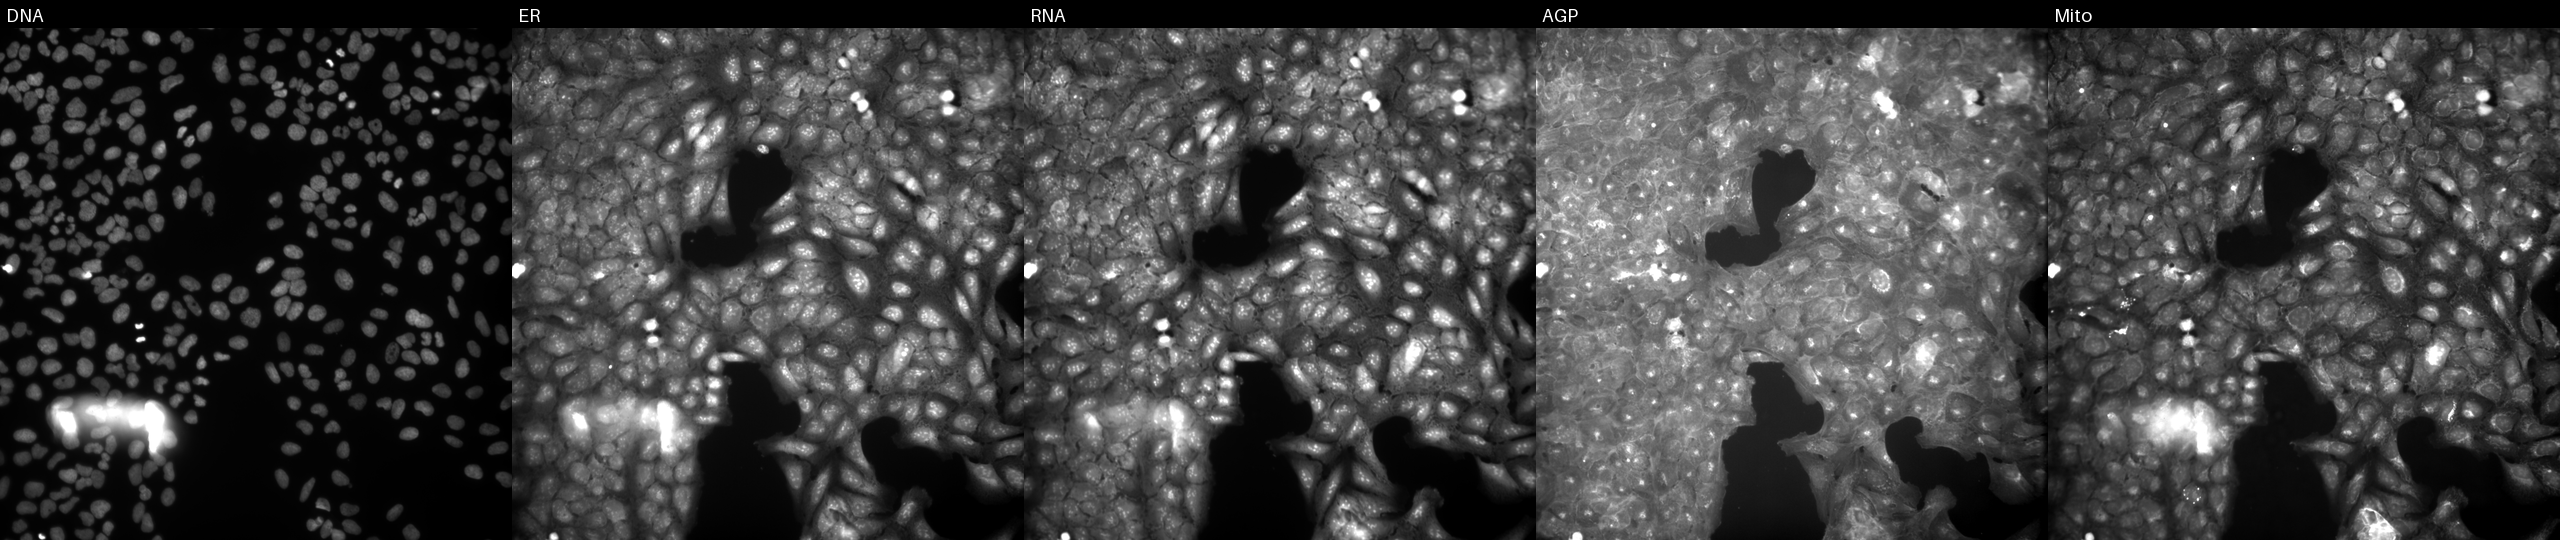
JUMP Cell Painting — COMPOUND plate. U2OS cells treated with a small-molecule compound. From left to right: DNA (nuclei); ER (endoplasmic reticulum); RNA (nucleoli and cytoplasmic RNA); AGP (actin cytoskeleton, Golgi, and plasma membrane); Mito (mitochondria).